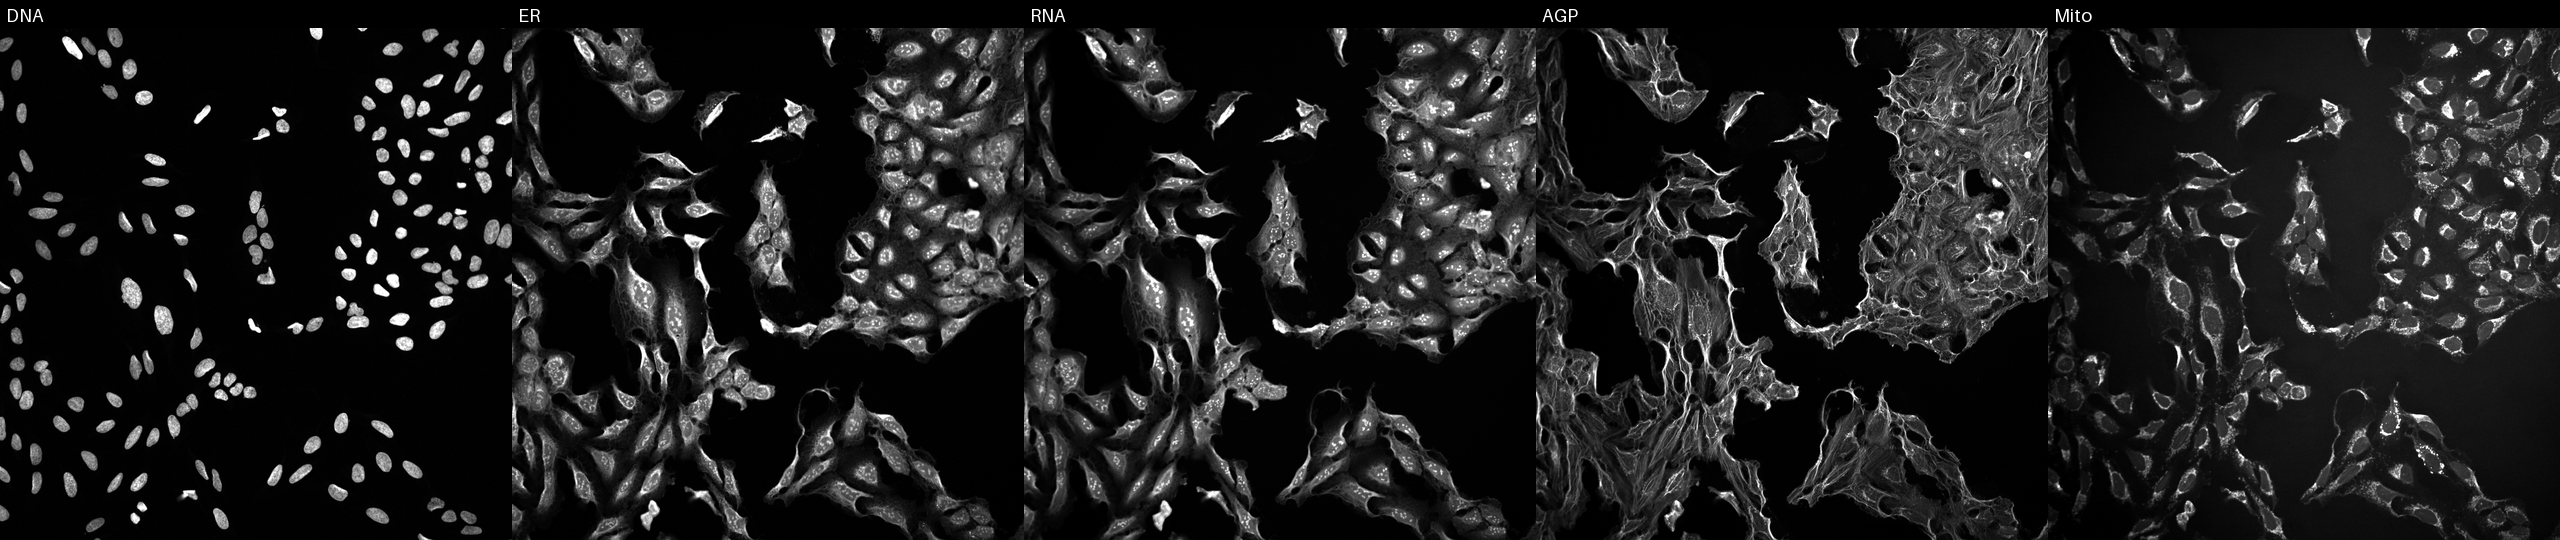
U2OS cells, Cell Painting assay, treated with a small-molecule compound (InChIKey IKENVDNFQMCRTR-UHFFFAOYSA-N) (JUMP id JCP2022_035570). Channels (left→right): DNA, ER, RNA, AGP, and Mito. Each panel is percentile-stretched 16-bit fluorescence.